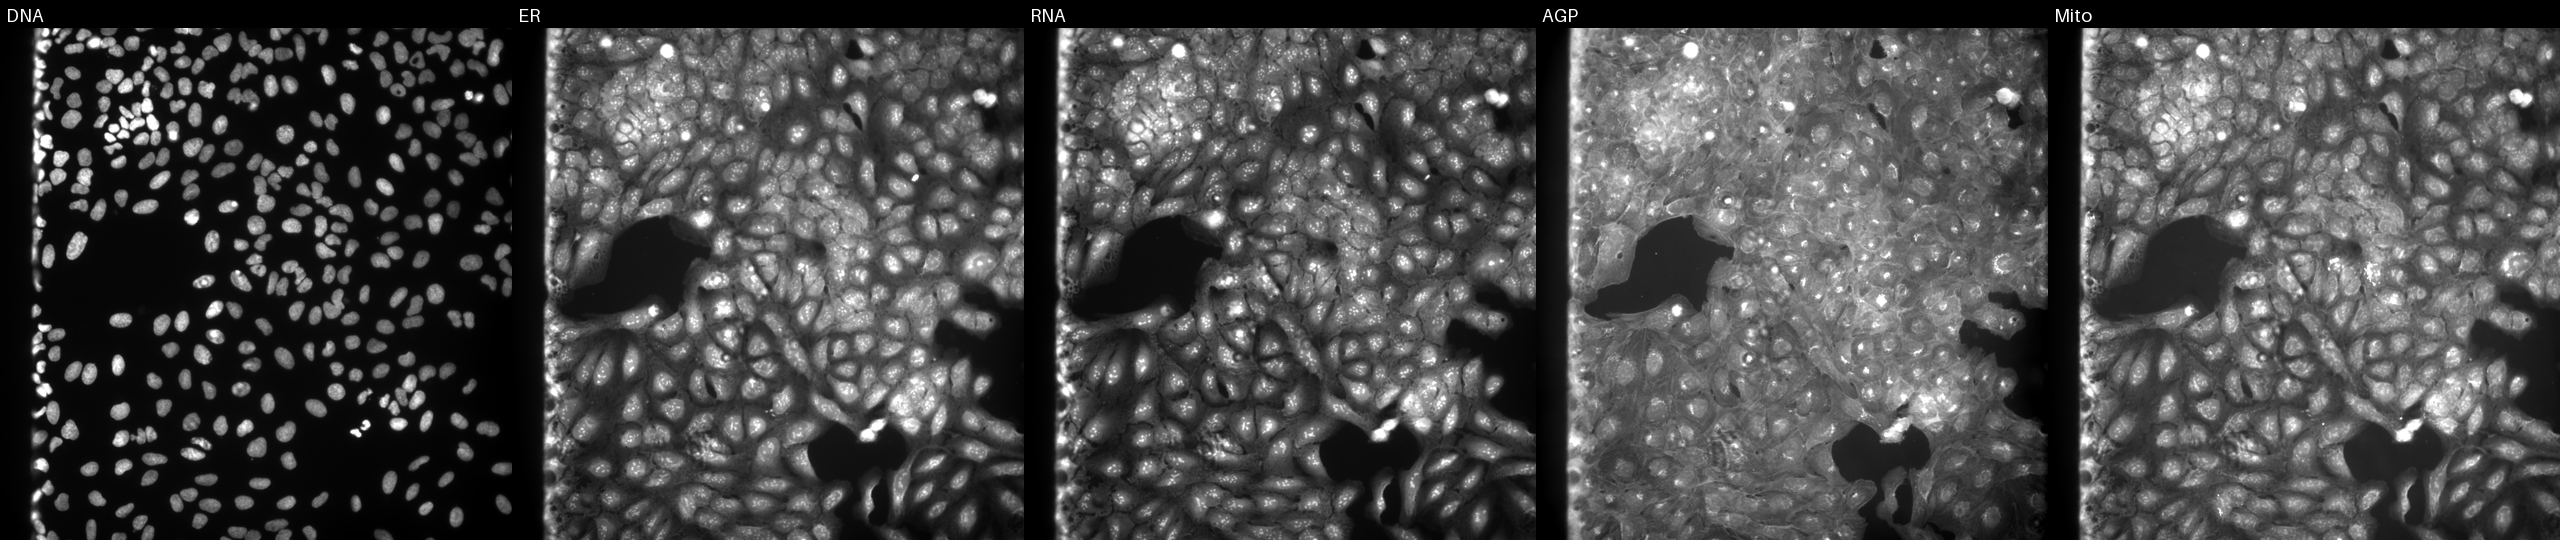
Channels (left→right): DNA, ER, RNA, AGP, and Mito. U2OS osteosarcoma cells perturbed with a small-molecule compound (InChIKey DJENPGVEDZIEJX-UHFFFAOYSA-N). Cell Painting assay, JUMP-CP dataset.